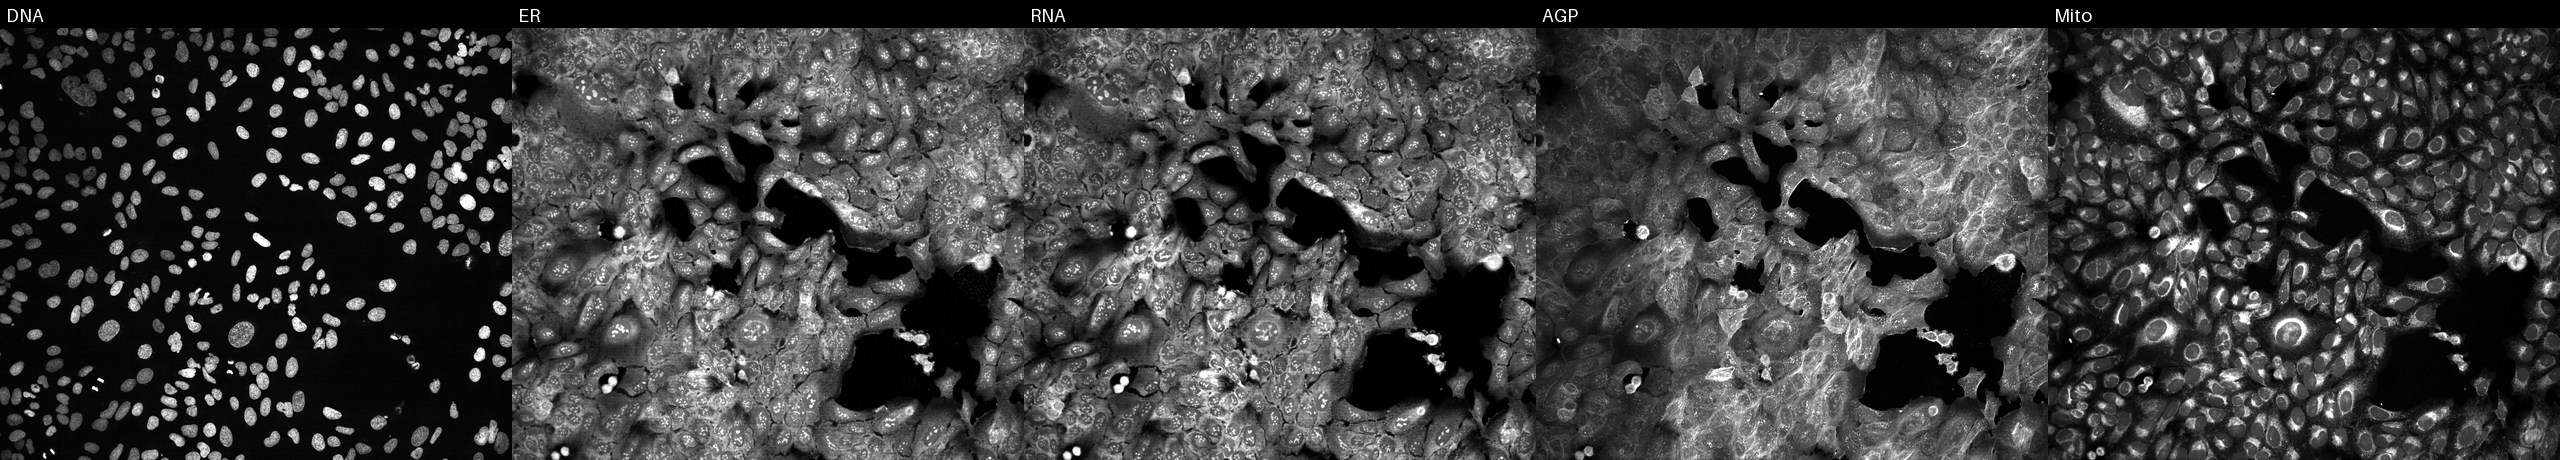
This image strip shows the five Cell Painting channels for a single field of U2OS cells with AGA knocked out by CRISPR. From left to right: DNA (nuclei); ER (endoplasmic reticulum); RNA (nucleoli and cytoplasmic RNA); AGP (actin cytoskeleton, Golgi, and plasma membrane); Mito (mitochondria). Source 13, plate CP-CC9-R6-19, well I19.